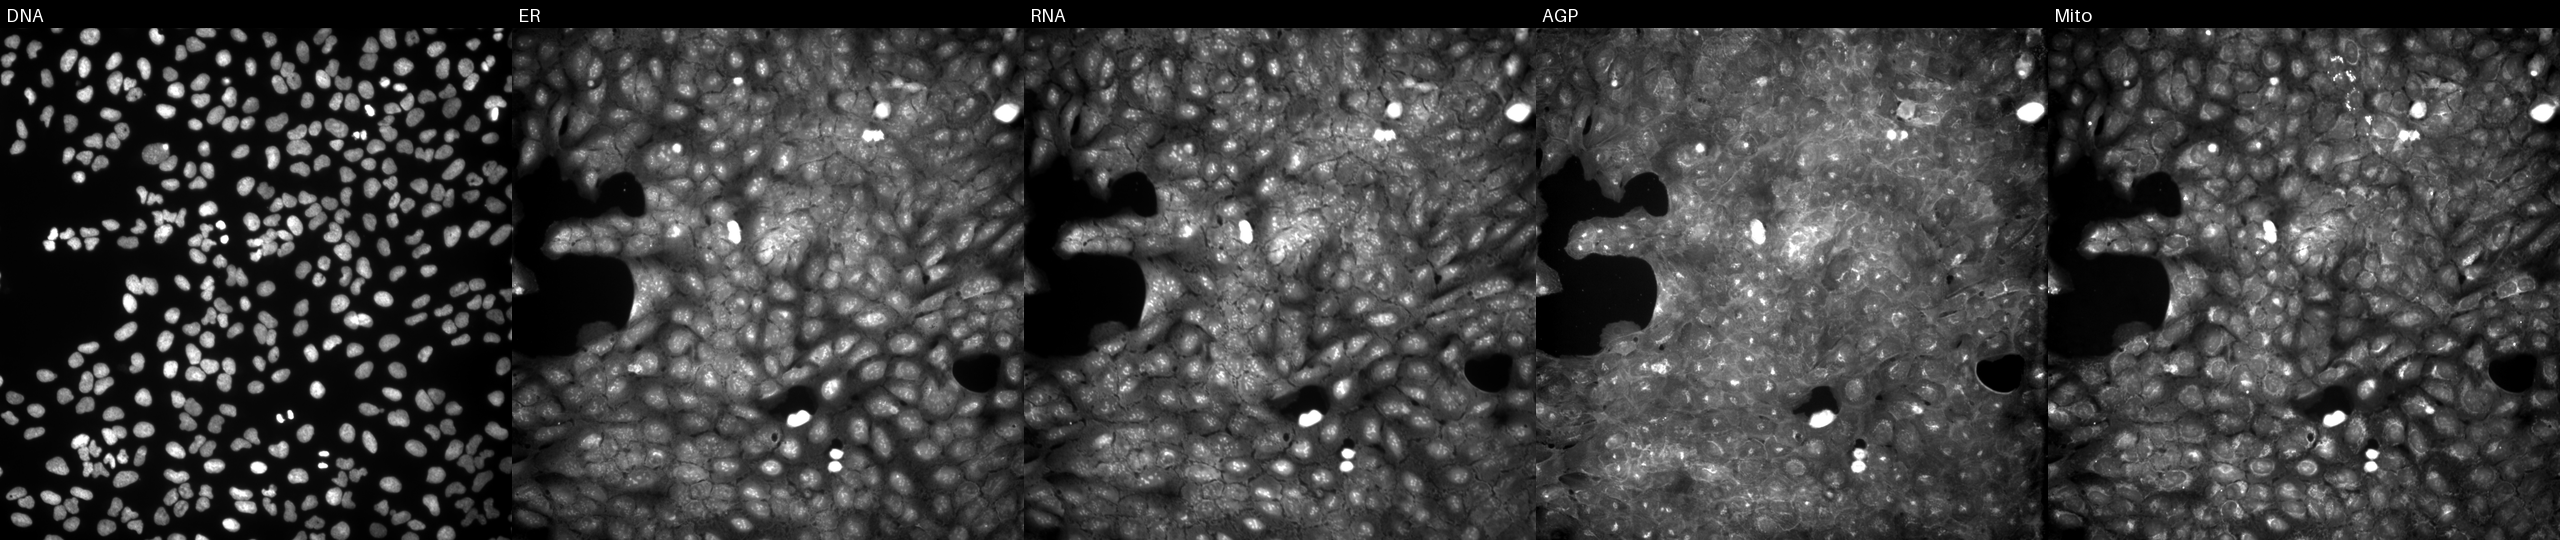
U2OS cells, Cell Painting assay, treated with DMSO vehicle only (negative control). Channels (left→right): Hoechst 33342, concanavalin A, SYTO 14, phalloidin and WGA, MitoTracker. Each panel is percentile-stretched 16-bit fluorescence.